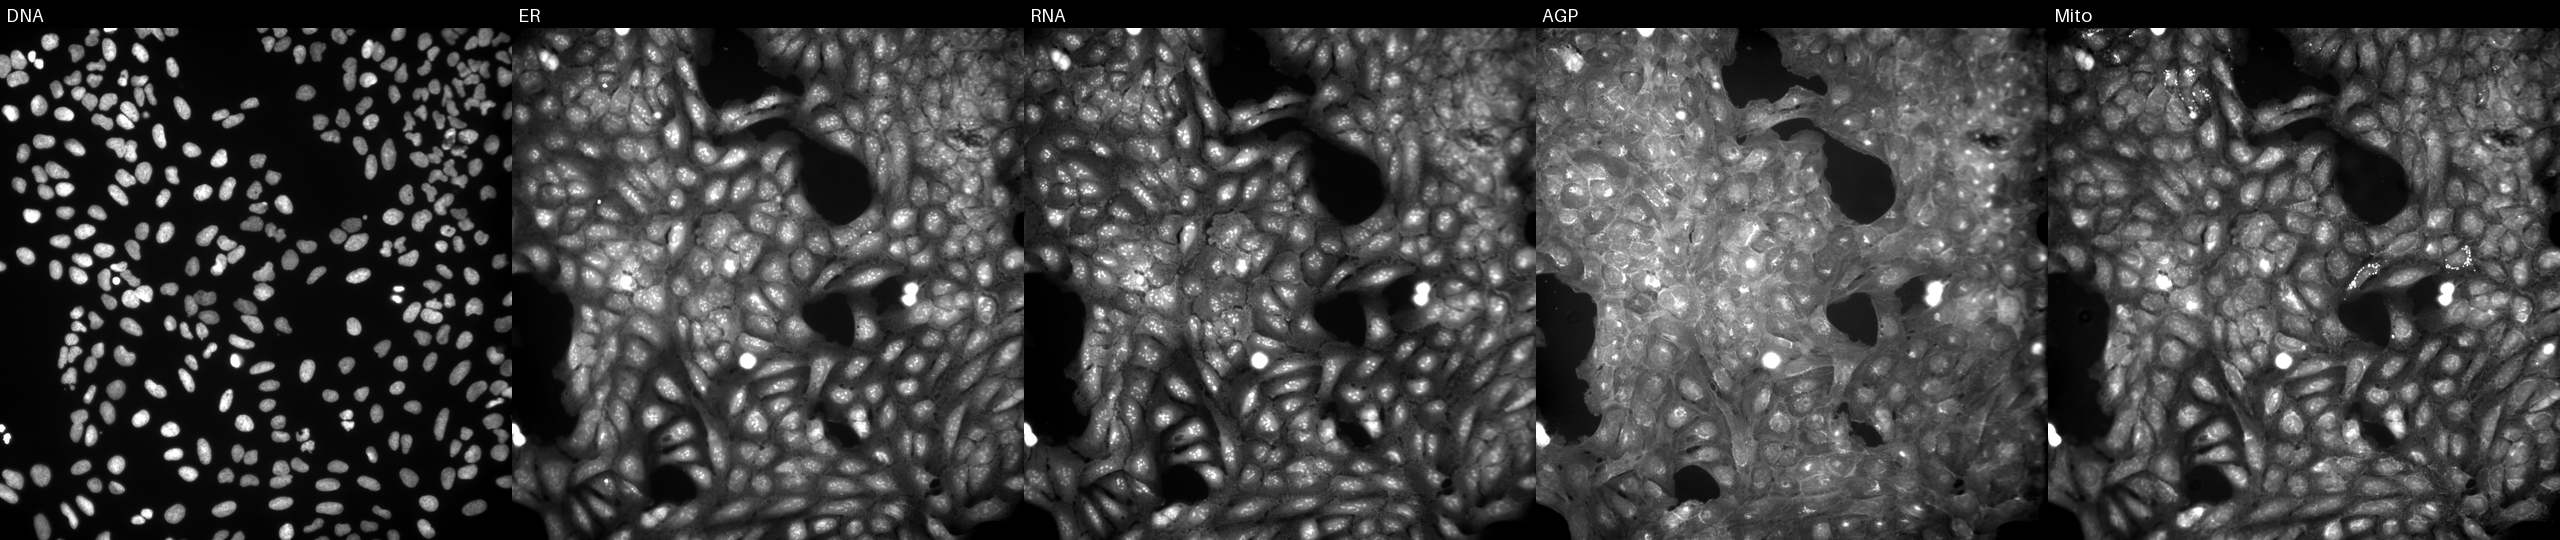
U2OS cells, Cell Painting assay, exposed to a small-molecule compound (InChIKey NHRGJCJTJXYGDA-UHFFFAOYSA-N) [SMILES: O=S(=O)(NC(=S)c1ccccc1)c1ccccc1]. The five panels, left to right, show DNA (nuclei); ER (endoplasmic reticulum); RNA (nucleoli and cytoplasmic RNA); AGP (actin cytoskeleton, Golgi, and plasma membrane); Mito (mitochondria). Each panel is percentile-stretched 16-bit fluorescence.